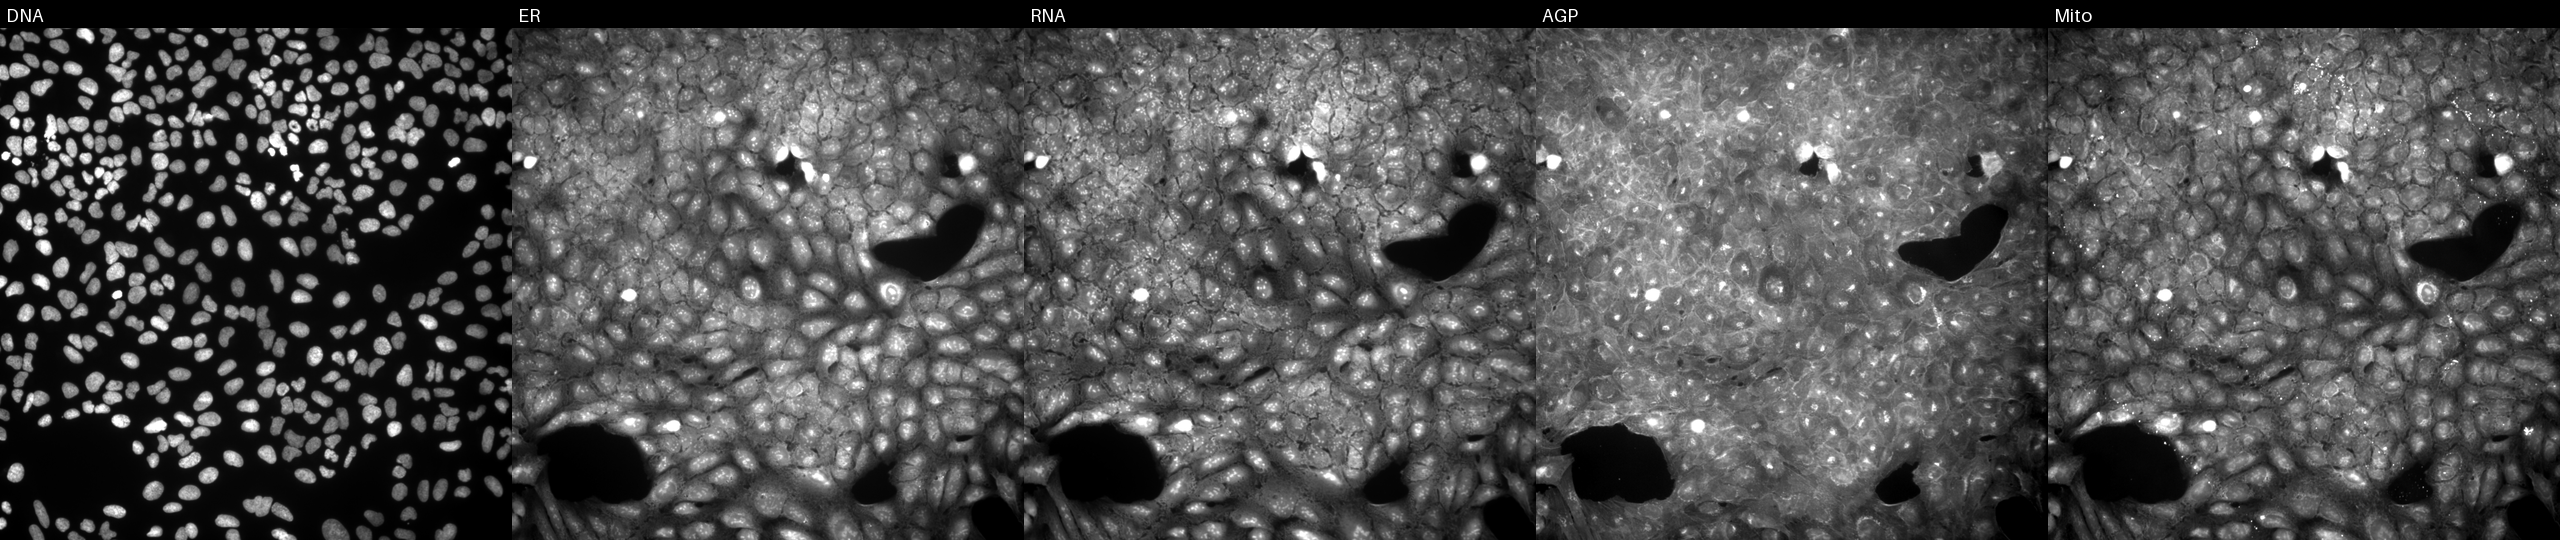
JUMP Cell Painting — COMPOUND plate. U2OS cells treated with a small-molecule compound (InChIKey DSBHPURPHITONH-UHFFFAOYSA-N). Channels (left→right): DNA, ER, RNA, AGP, and Mito.